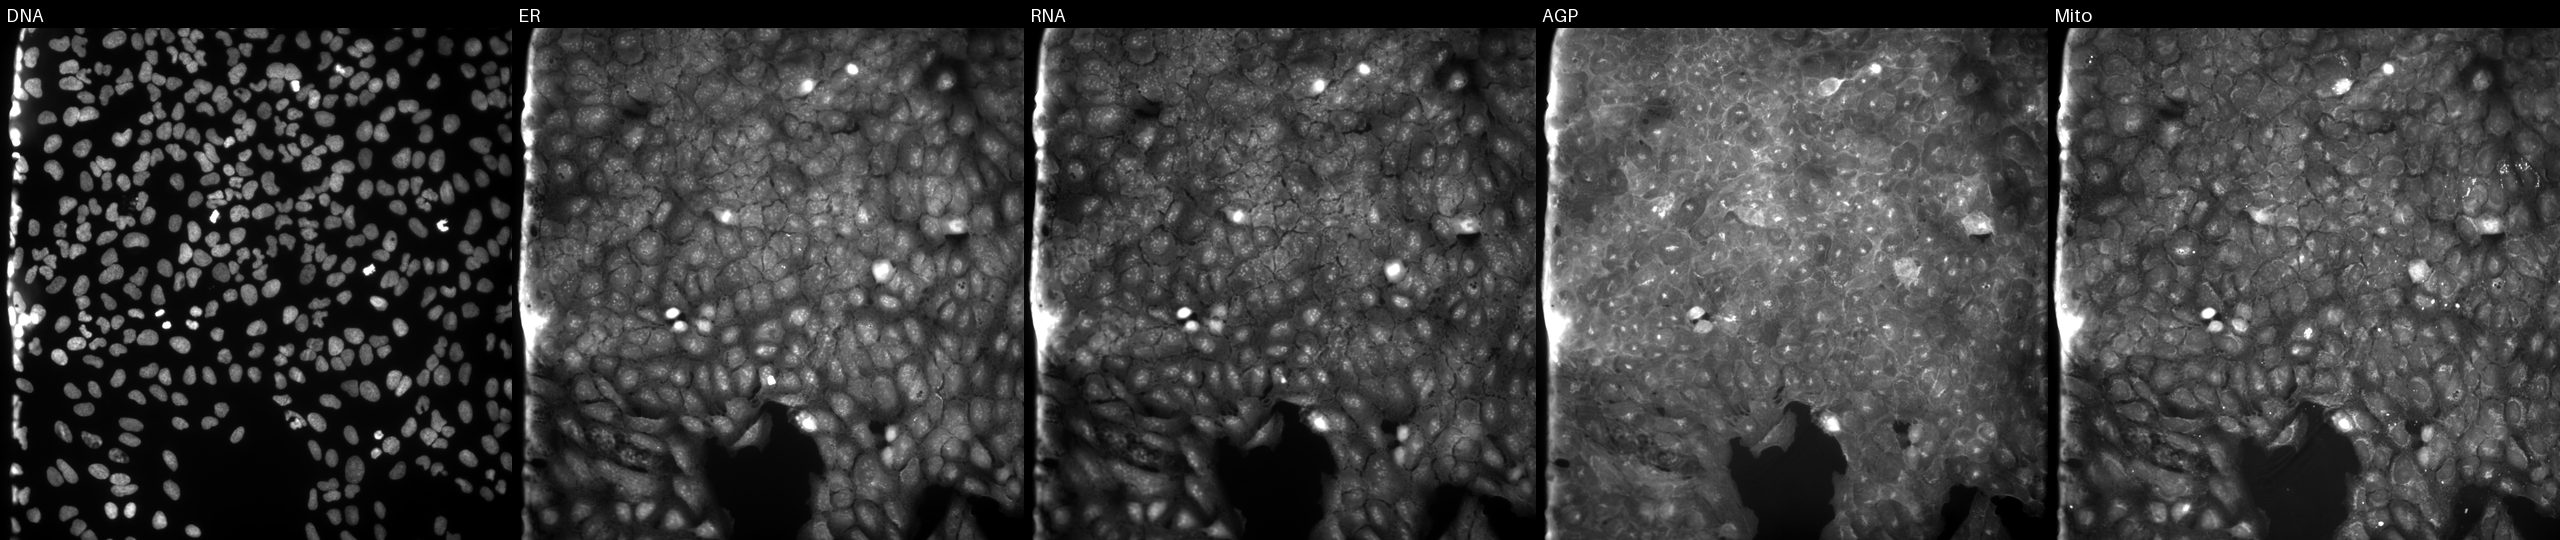
JUMP Cell Painting — COMPOUND plate. U2OS cells treated with a small-molecule compound. Panels show, left to right, DNA (nuclei); ER (endoplasmic reticulum); RNA (nucleoli and cytoplasmic RNA); AGP (actin cytoskeleton, Golgi, and plasma membrane); Mito (mitochondria).